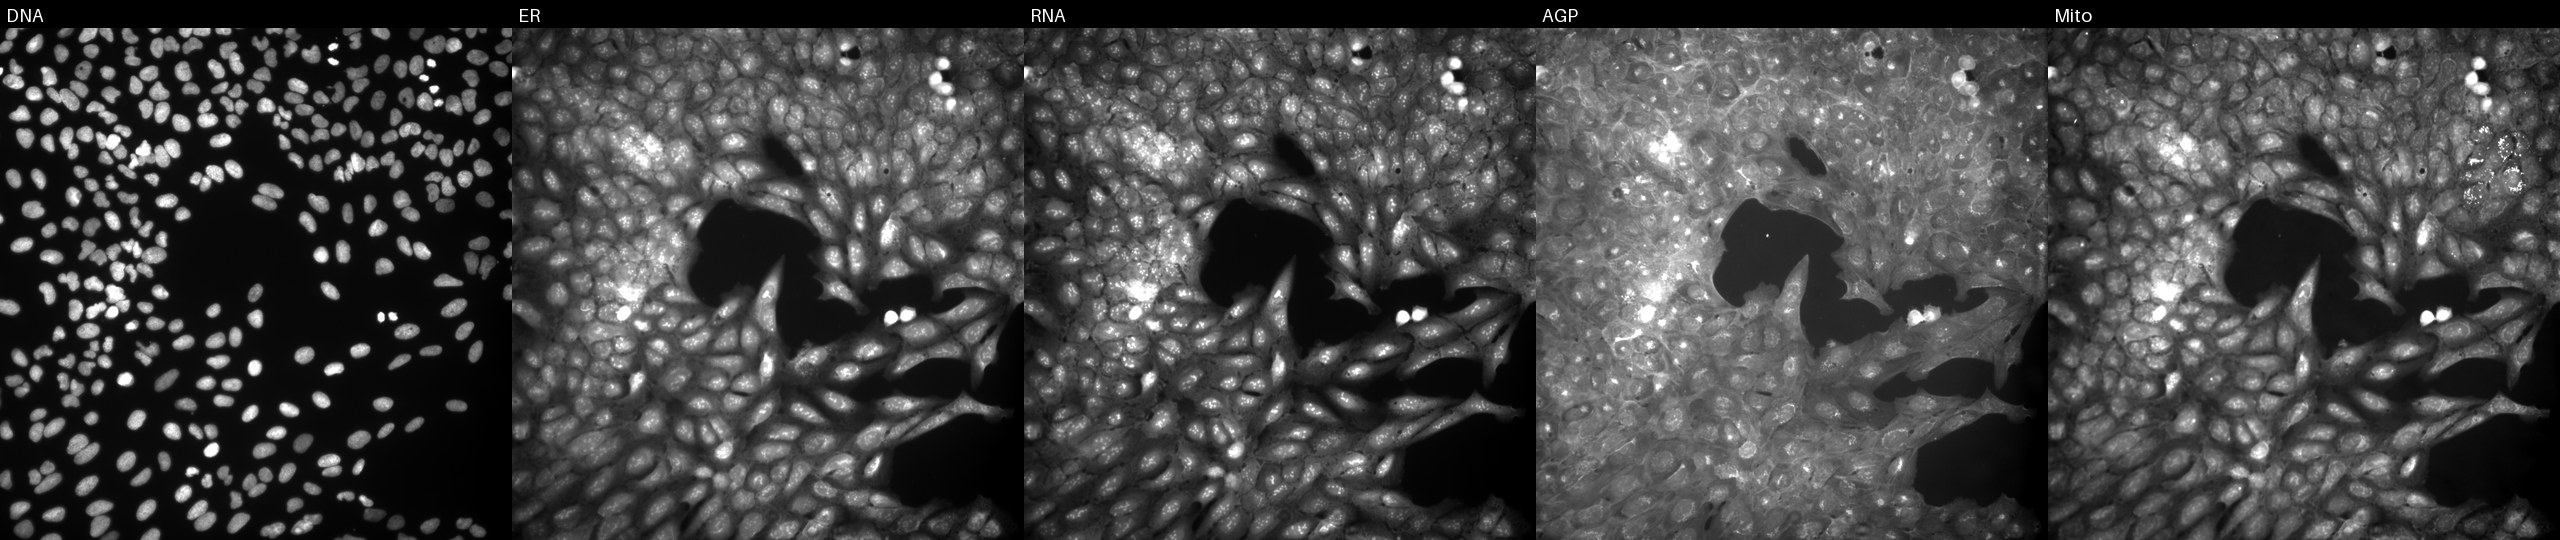
U2OS cells, Cell Painting assay, treated with a small-molecule compound (InChIKey KMJHXBOWEHPDFL-UHFFFAOYSA-N) (JUMP id JCP2022_045555). Panels show, left to right, Hoechst 33342, concanavalin A, SYTO 14, phalloidin and WGA, MitoTracker. Each panel is percentile-stretched 16-bit fluorescence. Source 9, plate GR00003382, well D35.